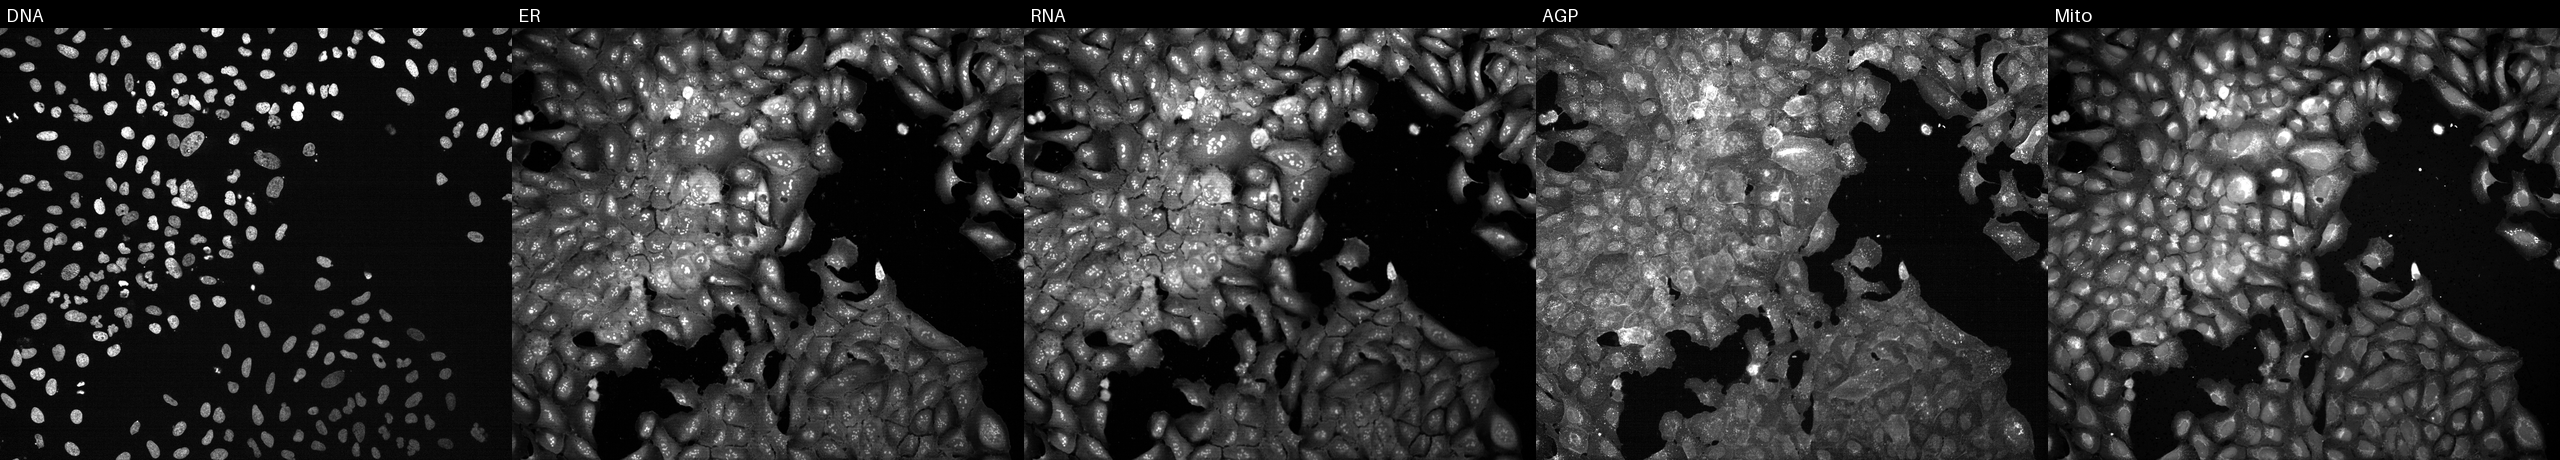
This image strip shows the five Cell Painting channels for a single field of U2OS cells following CRISPR knockout of KRT8 (JUMP id JCP2022_803756). From left to right: DNA (nuclei); ER (endoplasmic reticulum); RNA (nucleoli and cytoplasmic RNA); AGP (actin cytoskeleton, Golgi, and plasma membrane); Mito (mitochondria).